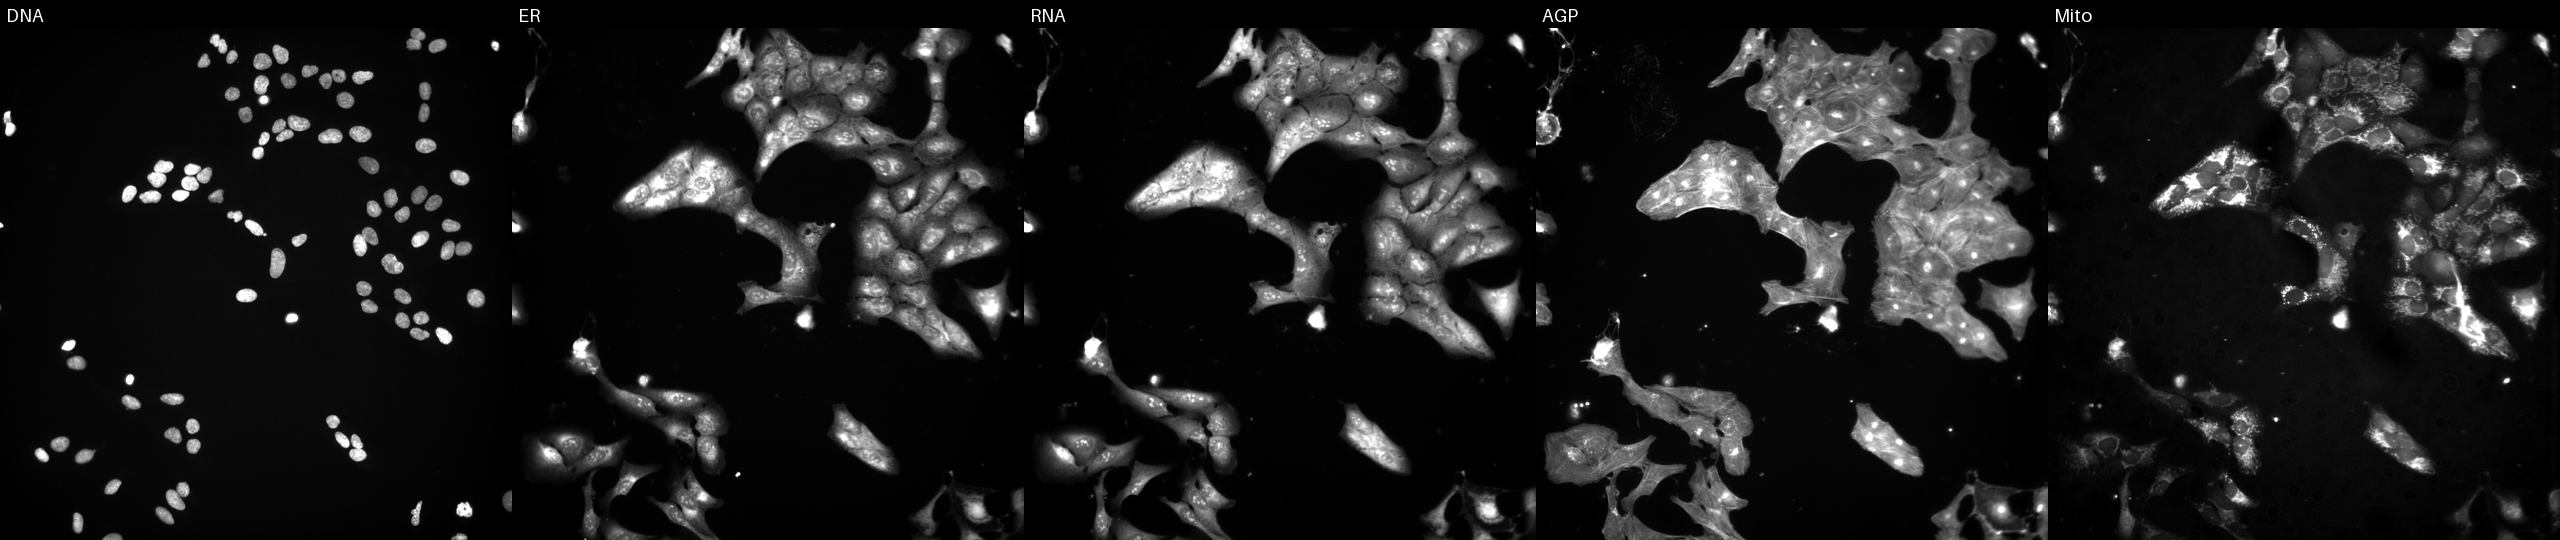
JUMP Cell Painting — TARGET2 plate. U2OS cells treated with a small-molecule compound (InChIKey AJVXVYTVAAWZAP-UHFFFAOYSA-N) [SMILES: CC1(C)C(=O)N=C2c3ccccc3C(=O)C(=O)C21]. From left to right: DNA, ER, RNA, AGP, and Mito.